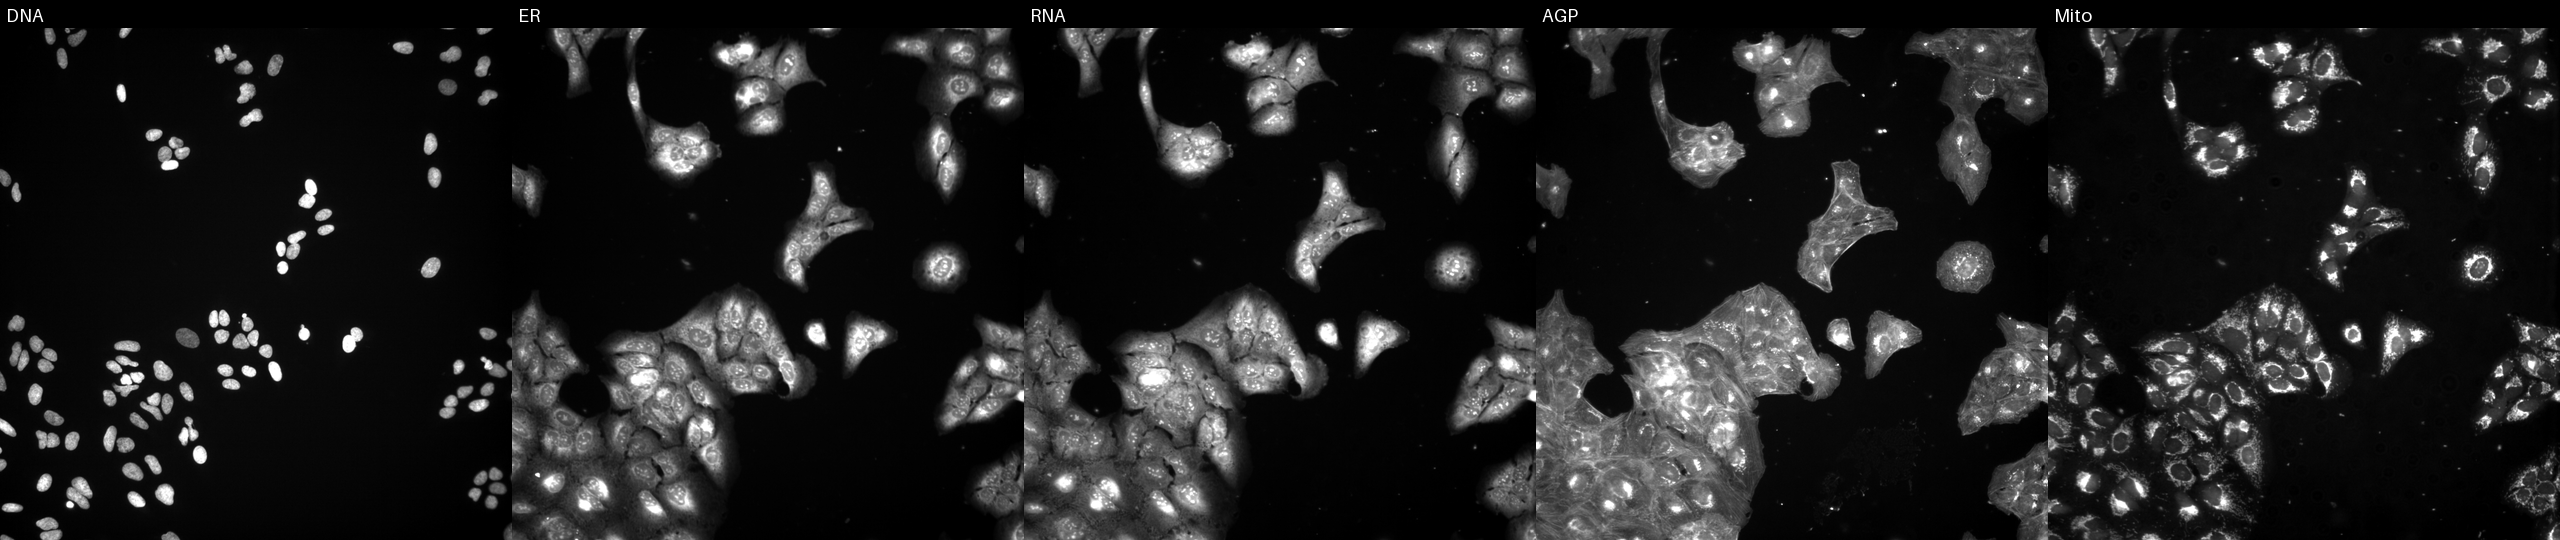
This image strip shows the five Cell Painting channels for a single field of U2OS cells perturbed with a small-molecule compound (InChIKey DHMTURDWPRKSOA-UHFFFAOYSA-N) (JUMP id JCP2022_015955). The five panels, left to right, show DNA (nuclei); ER (endoplasmic reticulum); RNA (nucleoli and cytoplasmic RNA); AGP (actin cytoskeleton, Golgi, and plasma membrane); Mito (mitochondria). Source 3, plate JCPQC052, well J03.